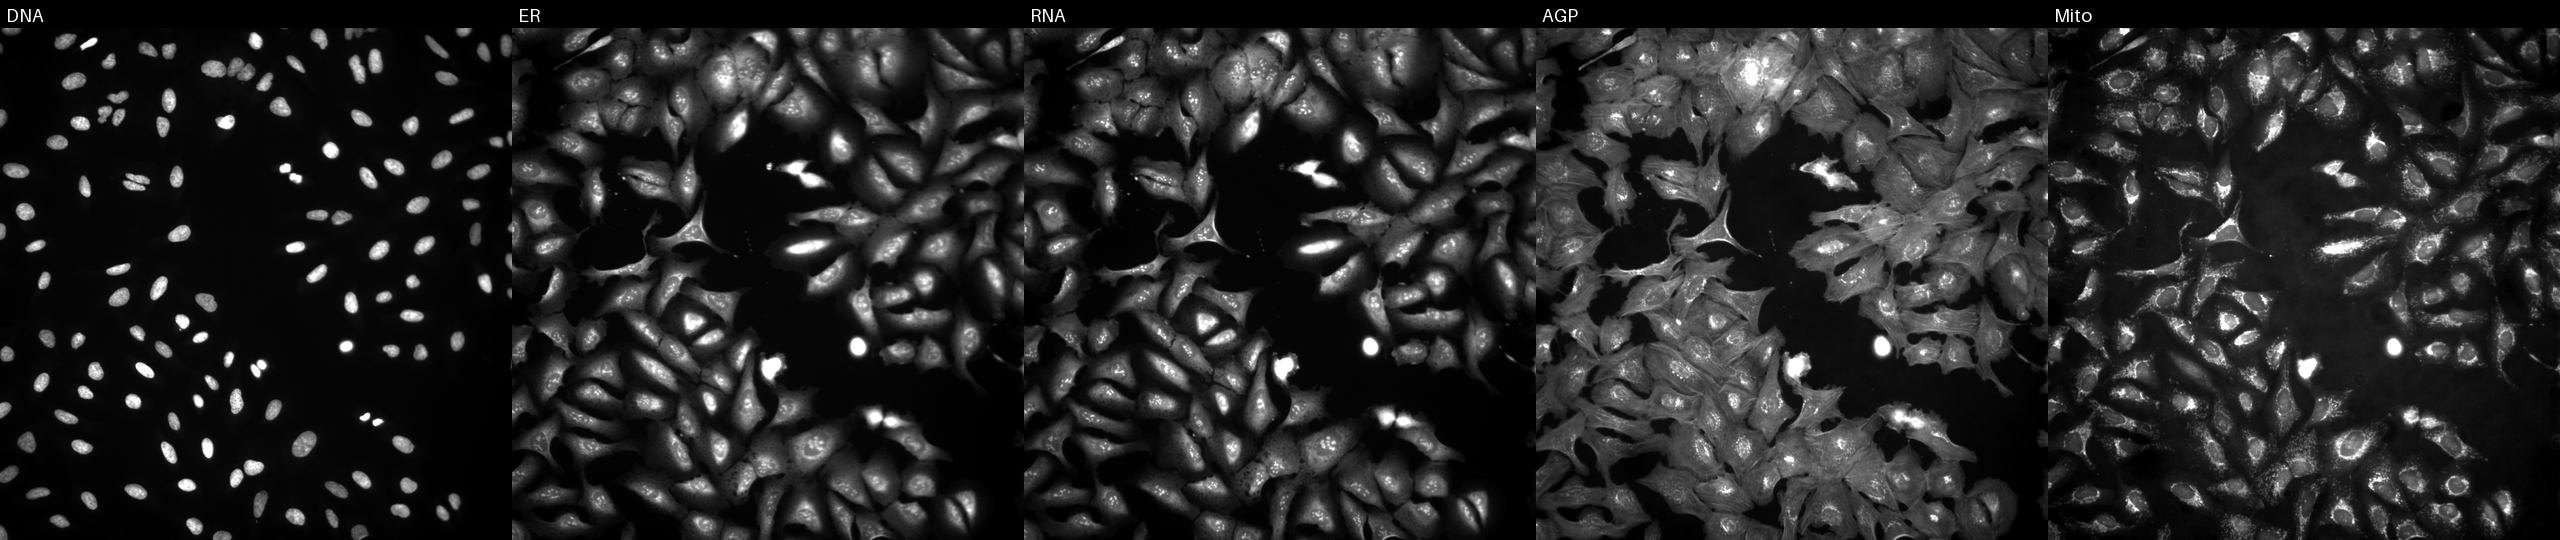
High-content fluorescence microscopy (Cell Painting). Cell line: U2OS. Perturbation: transduced with an ORF construct for BAX (JUMP id JCP2022_900140). Panels show, left to right, DNA, ER, RNA, AGP, and Mito.